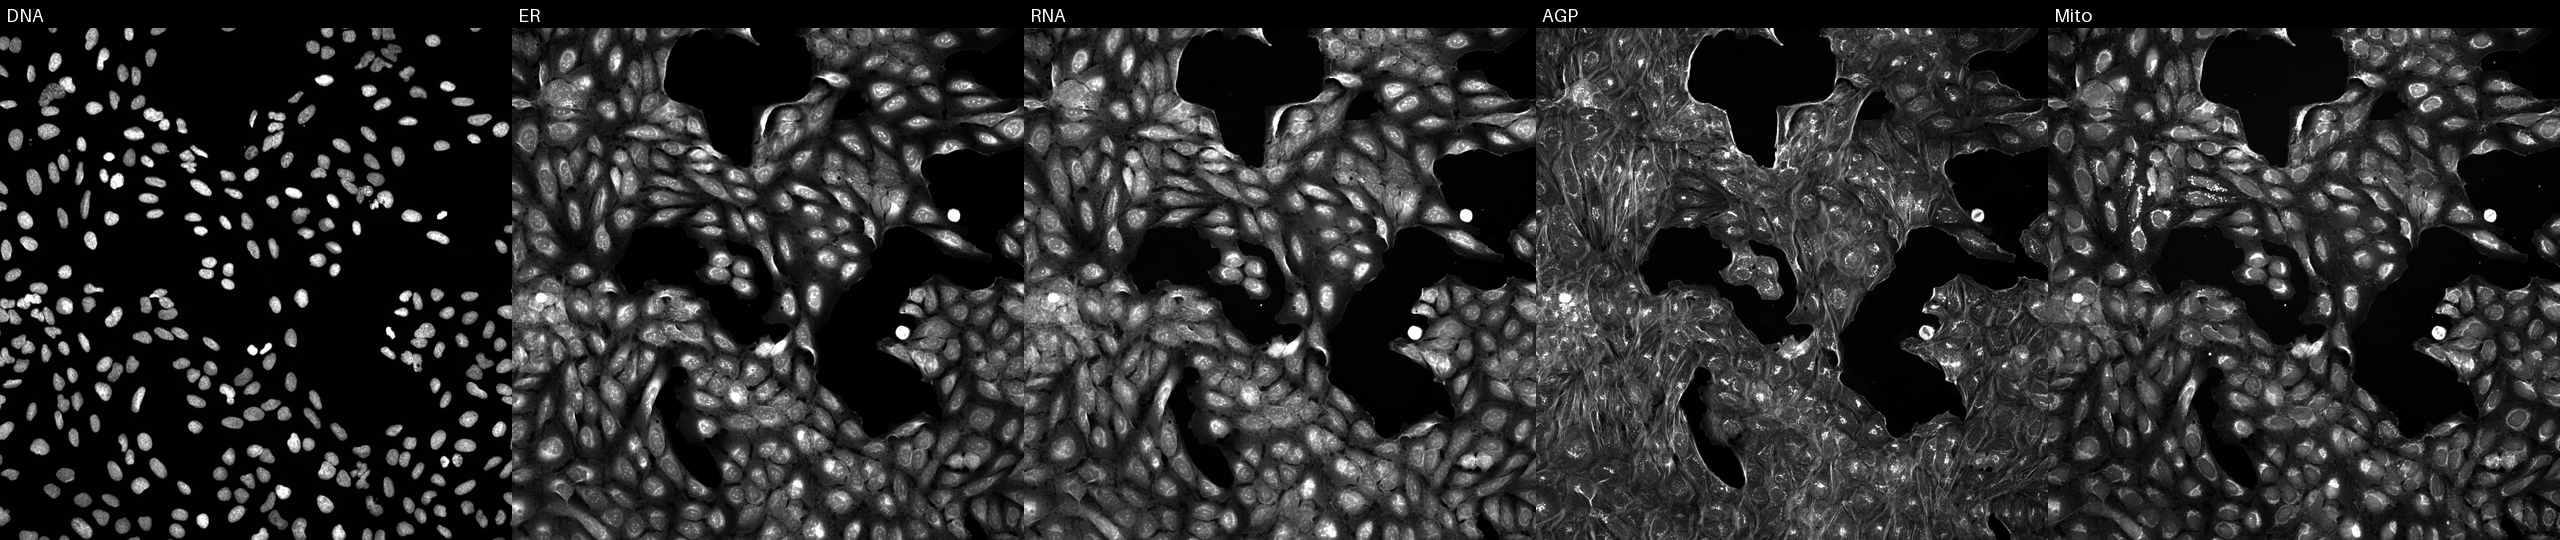
High-content fluorescence microscopy (Cell Painting). Cell line: U2OS. Perturbation: exposed to a small-molecule compound (JUMP id JCP2022_084810). From left to right: Hoechst 33342, concanavalin A, SYTO 14, phalloidin and WGA, MitoTracker. Source 5, plate APTJUM105, well G16.